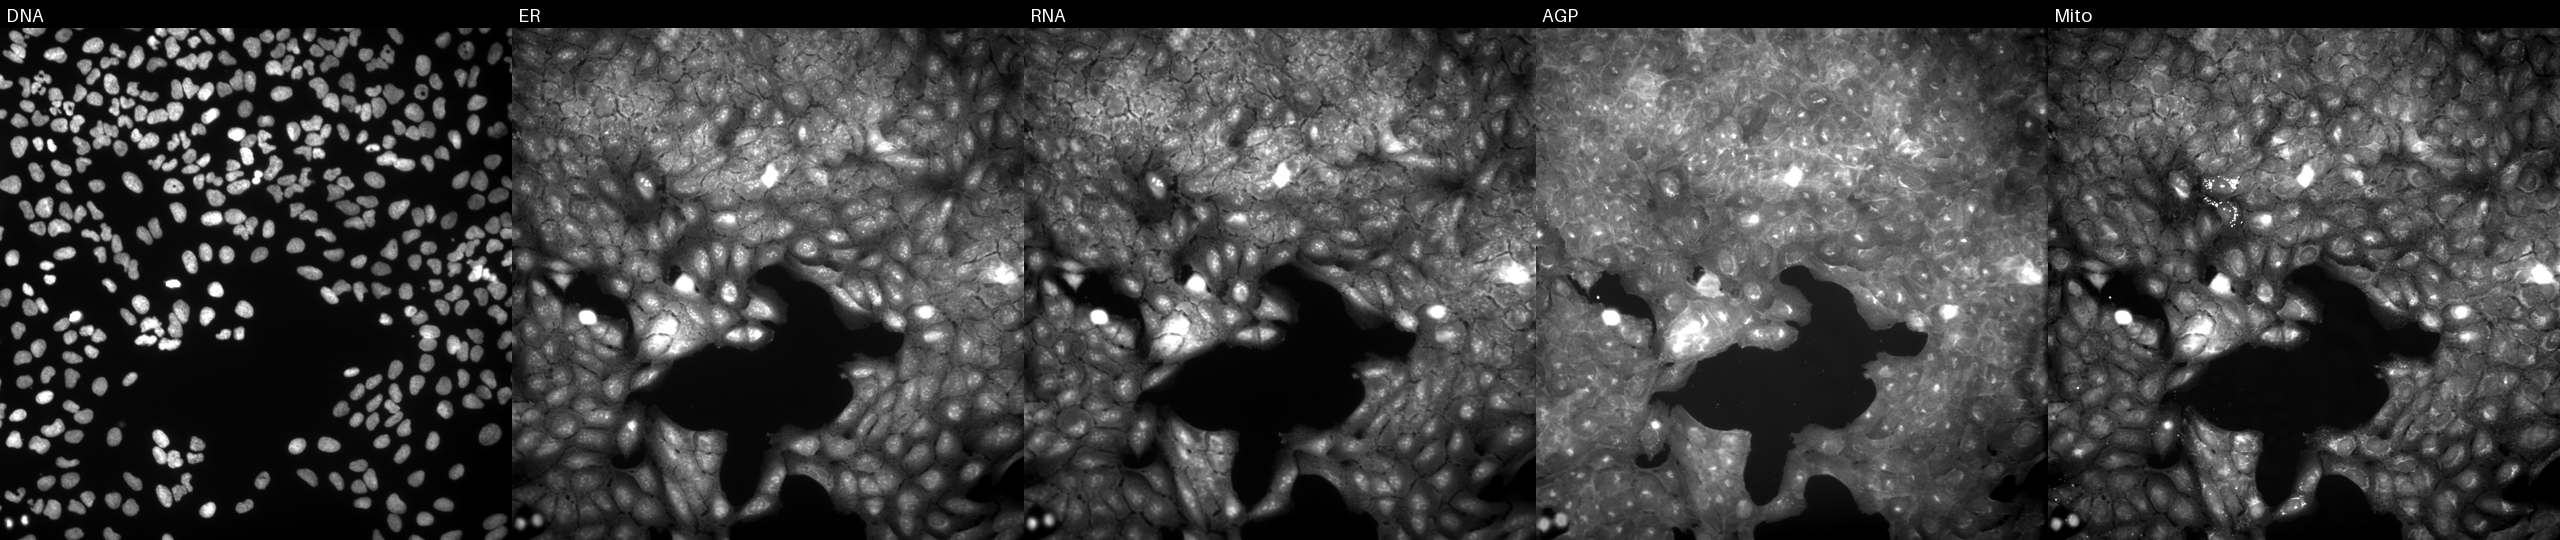
This image strip shows the five Cell Painting channels for a single field of U2OS cells perturbed with a small-molecule compound. Channels (left→right): DNA (nuclei); ER (endoplasmic reticulum); RNA (nucleoli and cytoplasmic RNA); AGP (actin cytoskeleton, Golgi, and plasma membrane); Mito (mitochondria). Source 9, plate GR00003381, well O27.